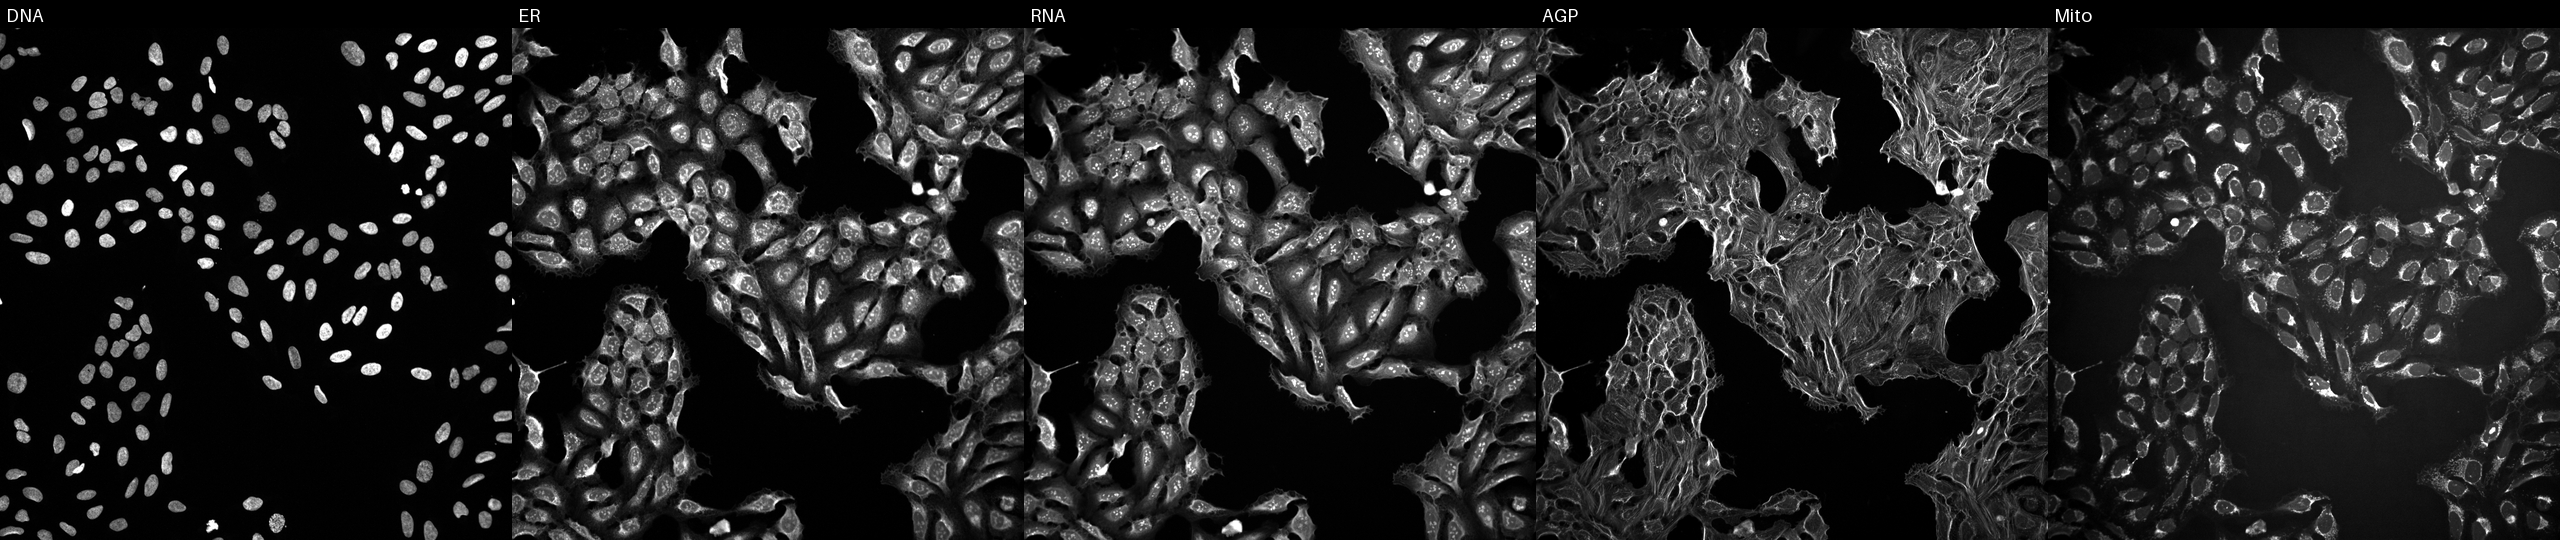
U2OS cells, Cell Painting assay, treated with a small-molecule compound (InChIKey AUMHDRMJJNZTPB-UHFFFAOYSA-N) (JUMP id JCP2022_003951). Channels (left→right): DNA, ER, RNA, AGP, and Mito. Each panel is percentile-stretched 16-bit fluorescence.